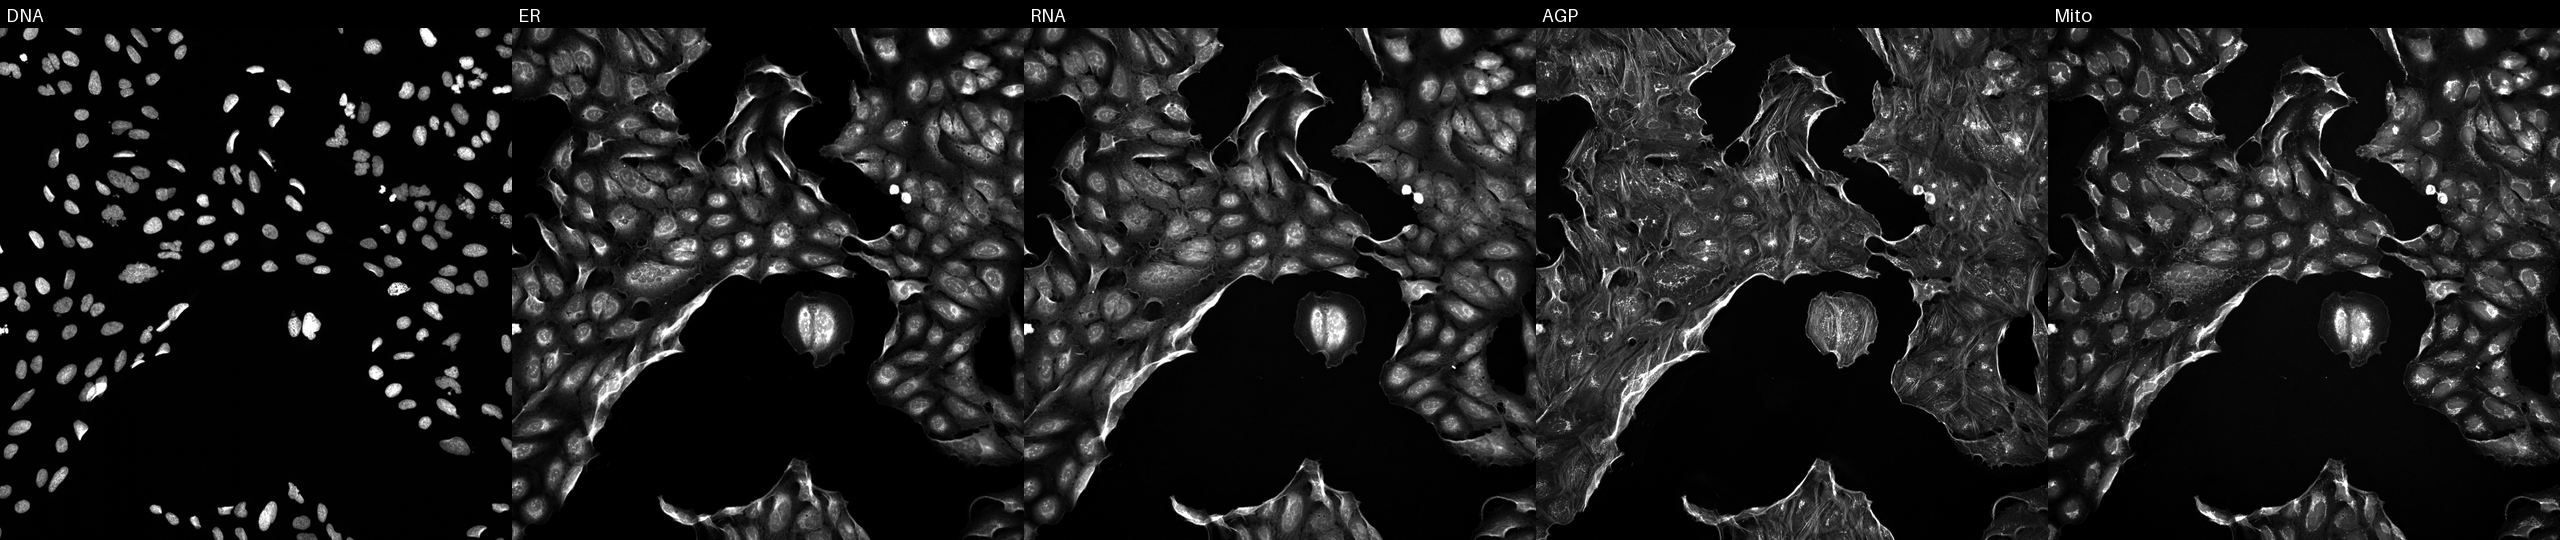
JUMP Cell Painting — TARGET2 plate. U2OS cells exposed to a small-molecule compound (InChIKey KRBSMMVJJVHVCB-UHFFFAOYSA-N) (JUMP id JCP2022_046462). Panels show, left to right, Hoechst 33342, concanavalin A, SYTO 14, phalloidin and WGA, MitoTracker. Source 5, plate ACPJUM012, well J14.